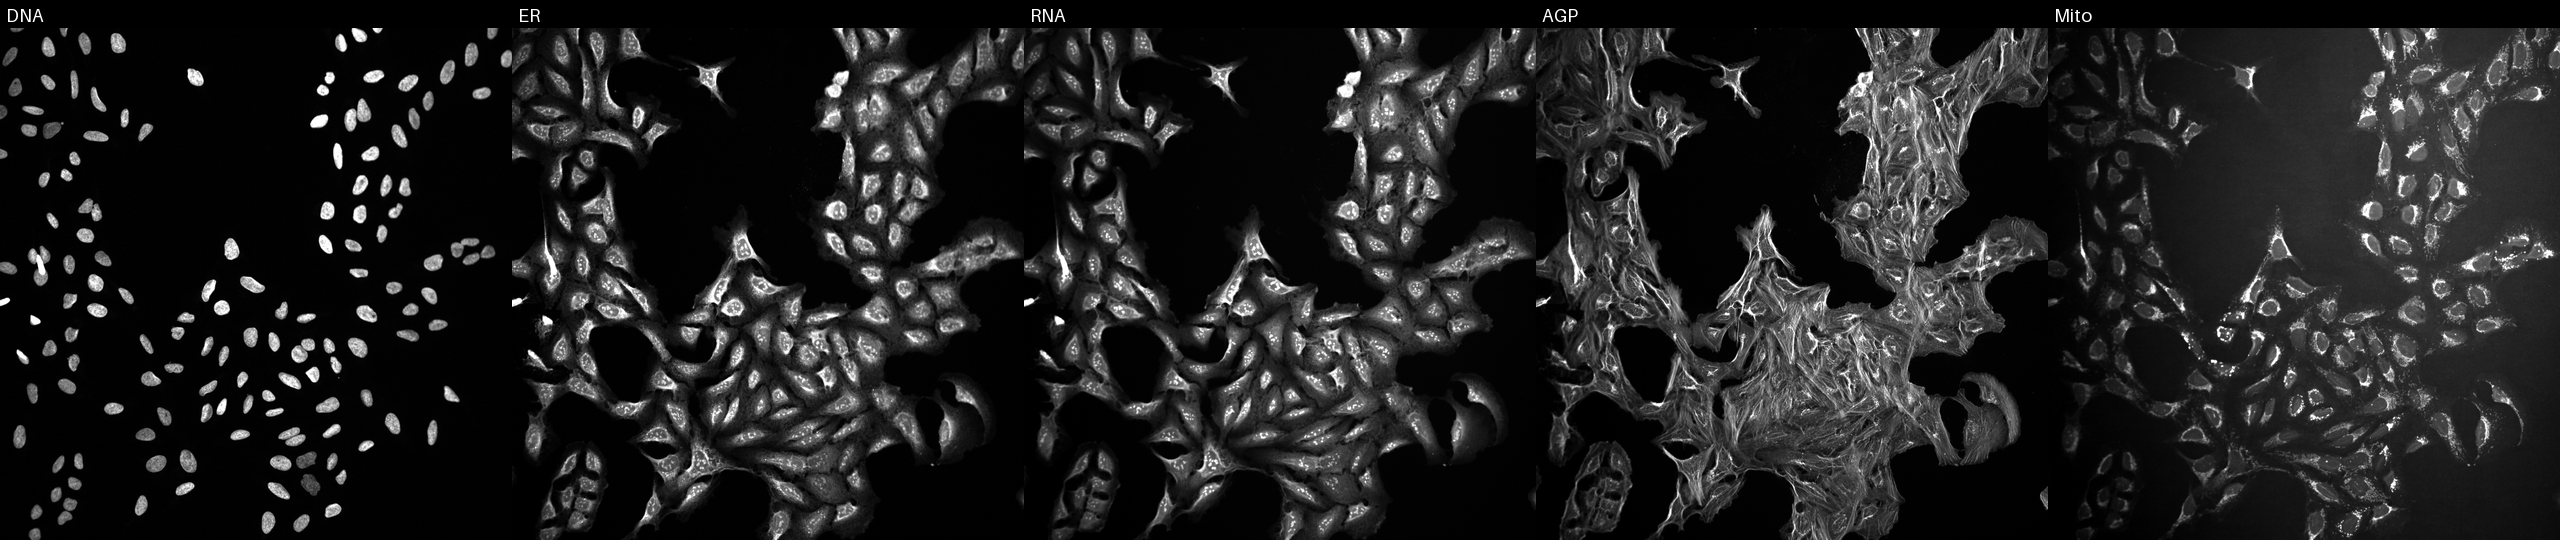
High-content fluorescence microscopy (Cell Painting). Cell line: U2OS. Perturbation: exposed to DMSO alone as a negative control. Panels show, left to right, DNA (nuclei); ER (endoplasmic reticulum); RNA (nucleoli and cytoplasmic RNA); AGP (actin cytoskeleton, Golgi, and plasma membrane); Mito (mitochondria). Source 10, plate Dest210727-153003, well E22.